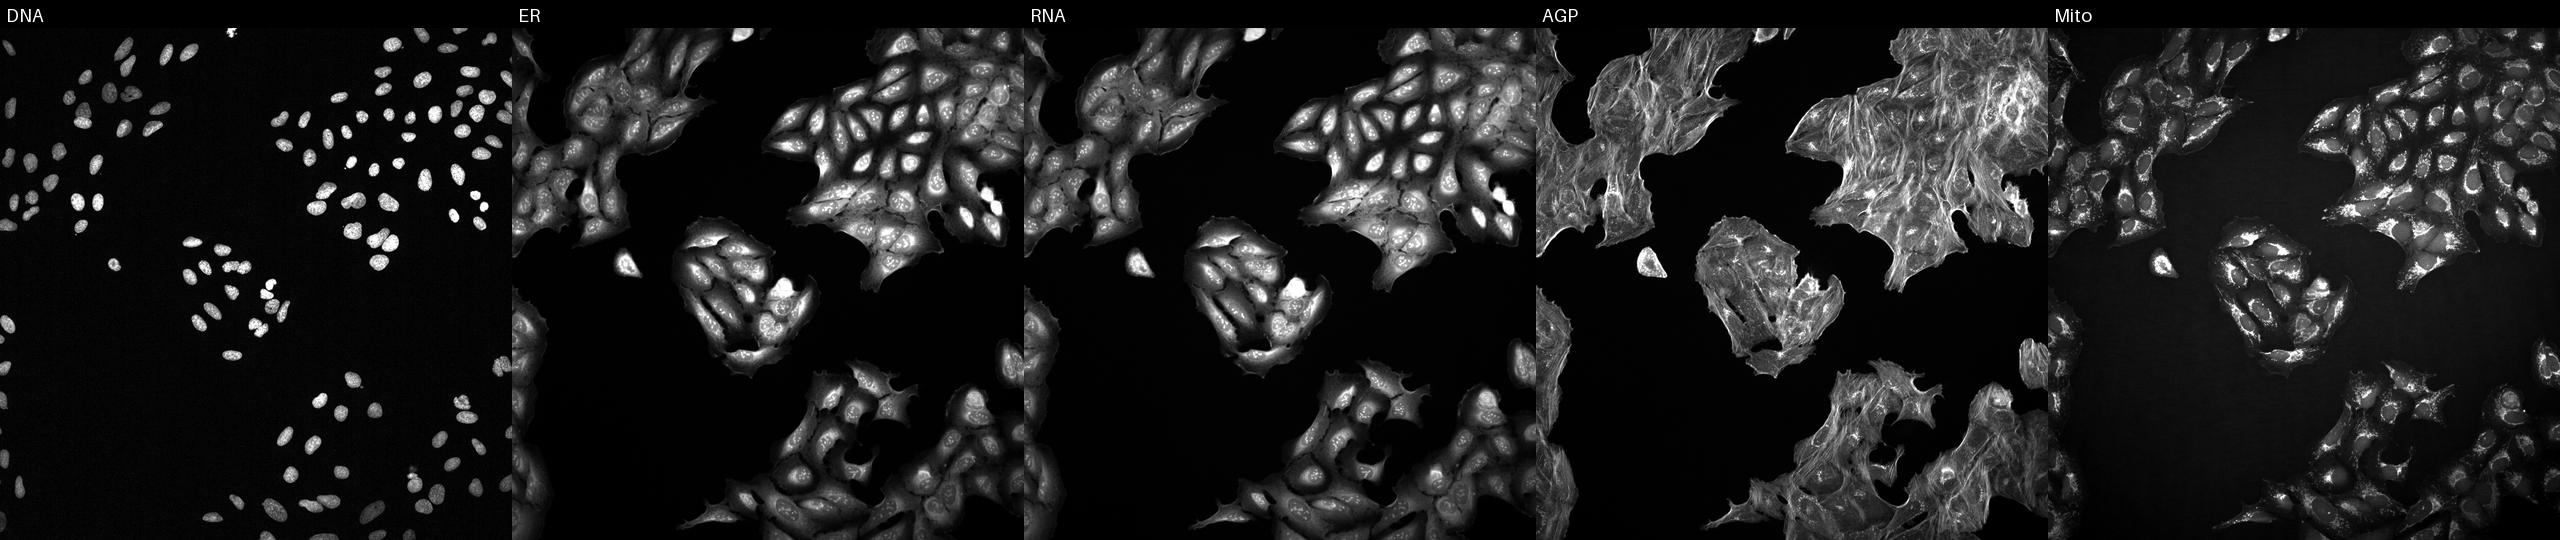
Five-channel Cell Painting image of U2OS cells with an unidentified perturbation (not annotated in JUMP metadata). Channels (left→right): DNA, ER, RNA, AGP, and Mito. Source 2, plate 1053601756, well J10.